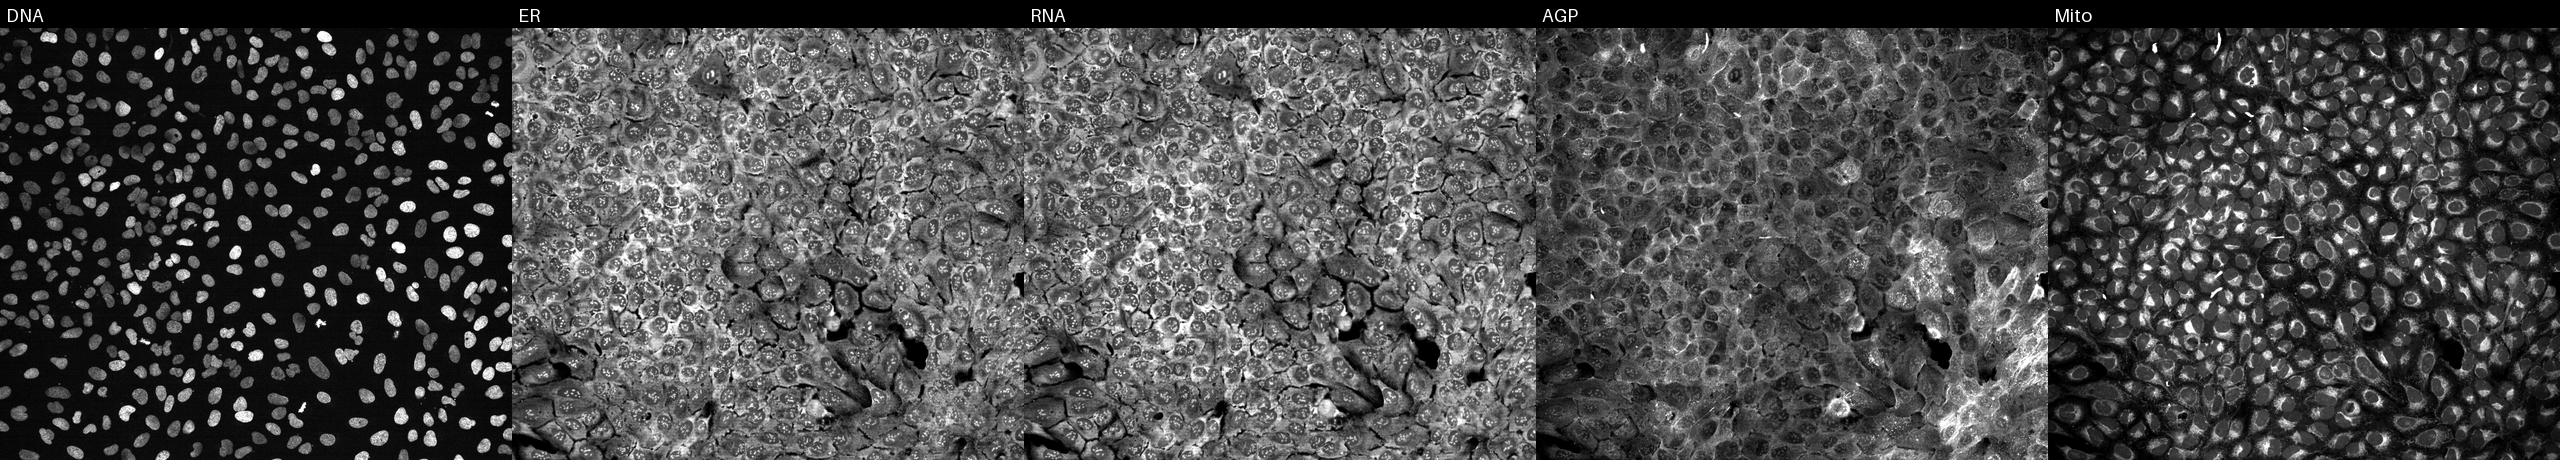
Panels show, left to right, DNA (nuclei); ER (endoplasmic reticulum); RNA (nucleoli and cytoplasmic RNA); AGP (actin cytoskeleton, Golgi, and plasma membrane); Mito (mitochondria). U2OS osteosarcoma cells with FUT7 knocked out by CRISPR (JUMP id JCP2022_802516). Cell Painting assay, JUMP-CP dataset.